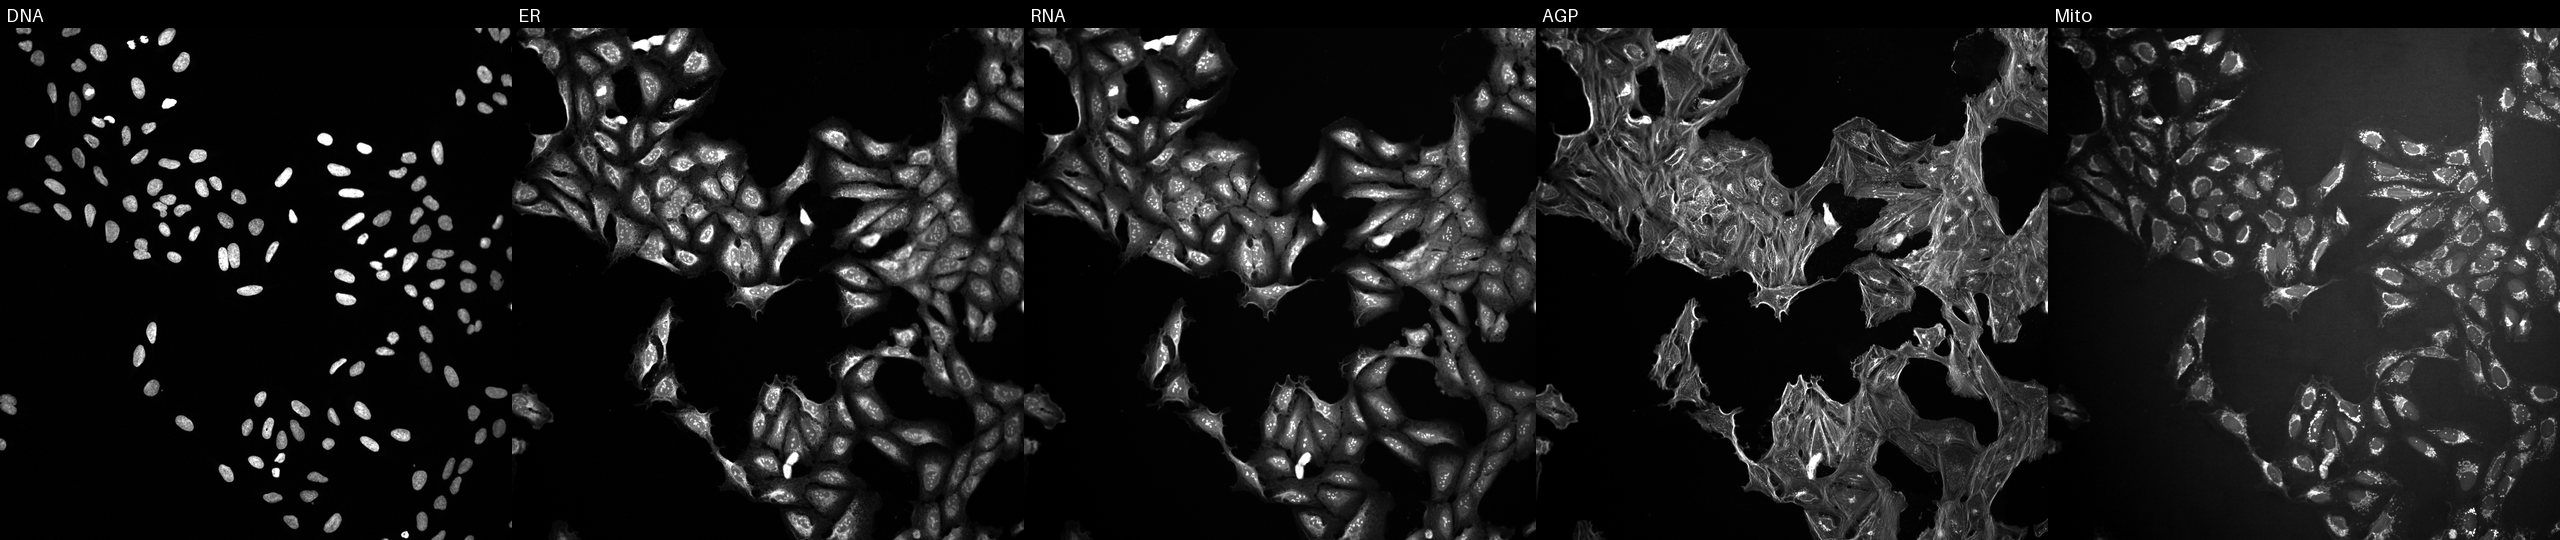
Five-channel Cell Painting image of U2OS cells perturbed with a small-molecule compound [SMILES: NC(=O)CCC(N)C(=O)O] (JUMP id JCP2022_112702). From left to right: DNA (nuclei); ER (endoplasmic reticulum); RNA (nucleoli and cytoplasmic RNA); AGP (actin cytoskeleton, Golgi, and plasma membrane); Mito (mitochondria).